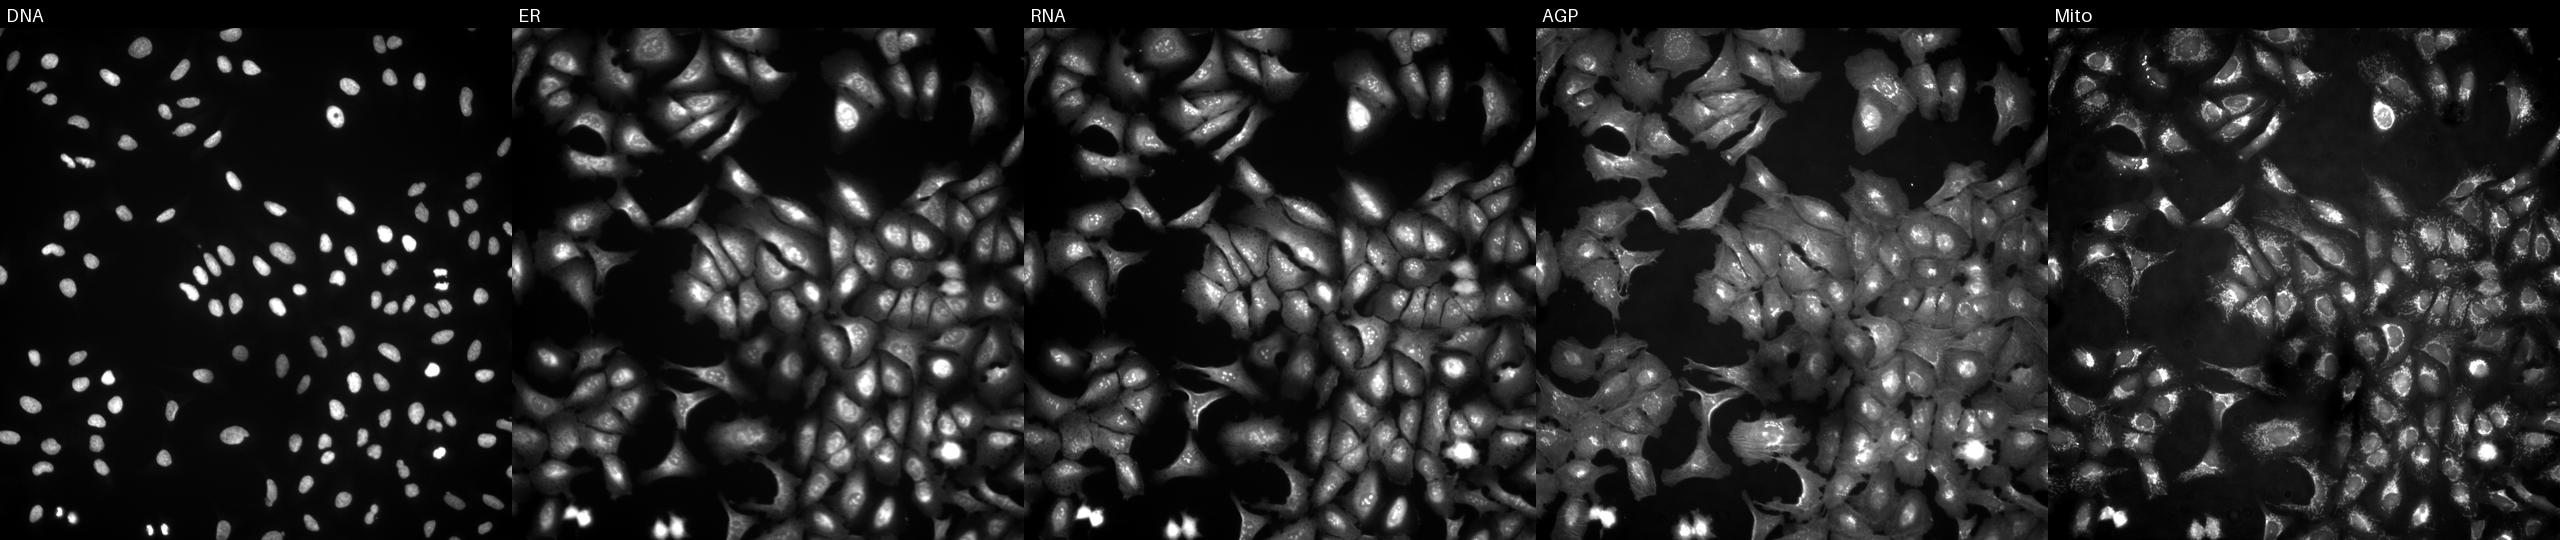
U2OS cells, Cell Painting assay, transduced with an ORF construct for GRHL2. The five panels, left to right, show DNA, ER, RNA, AGP, and Mito. Each panel is percentile-stretched 16-bit fluorescence. Source 4, plate BR00124790, well N06.